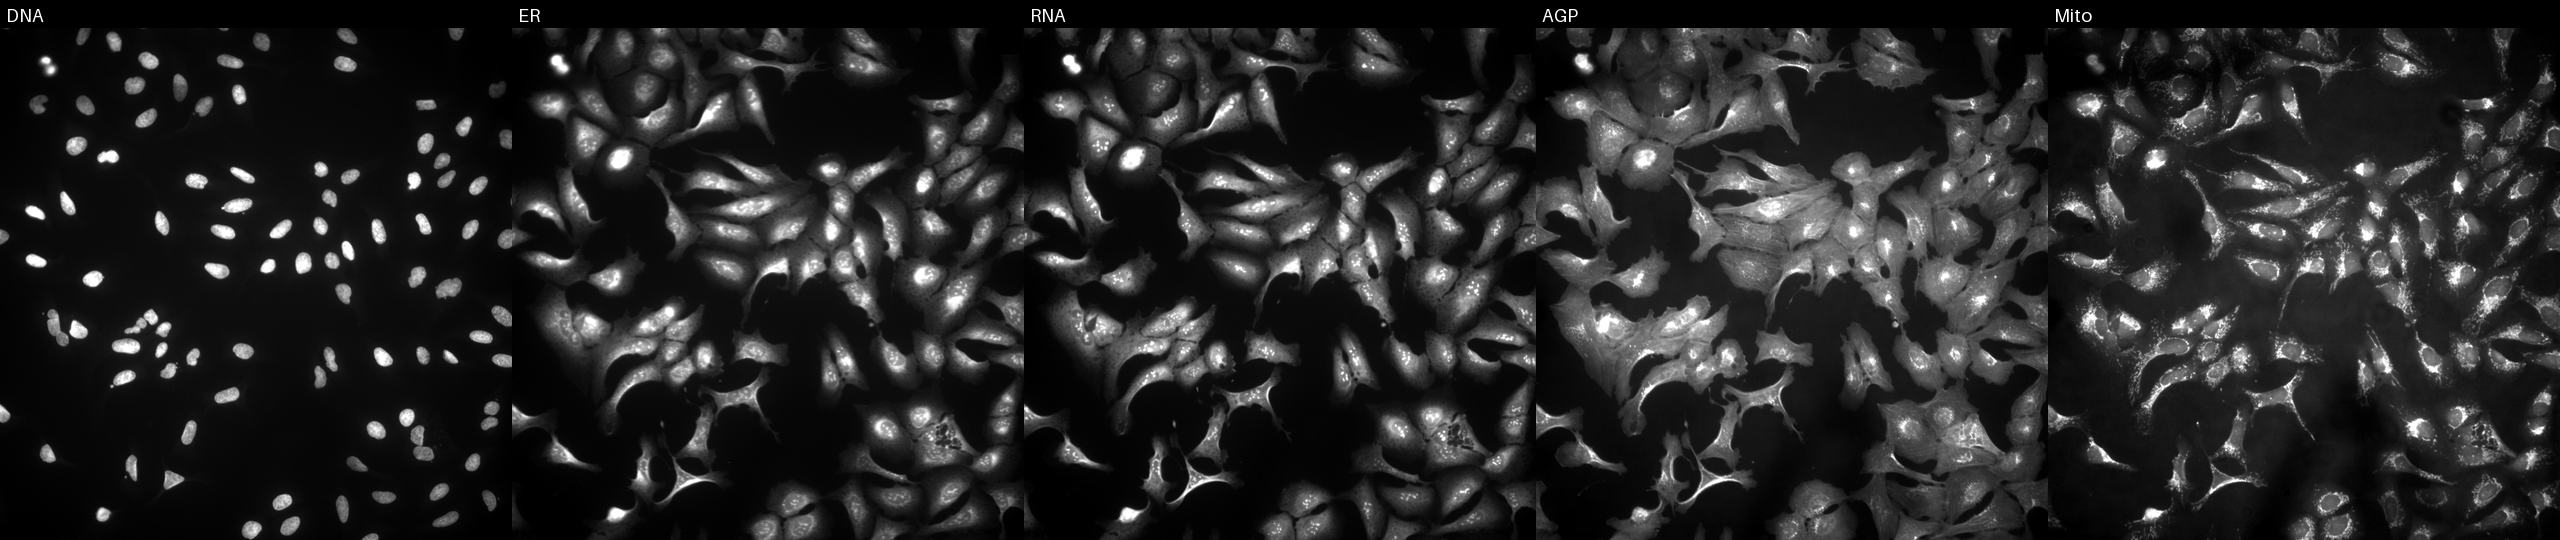
Five-channel Cell Painting image of U2OS cells overexpressing IRAK3 via ORF transduction. From left to right: Hoechst 33342, concanavalin A, SYTO 14, phalloidin and WGA, MitoTracker.